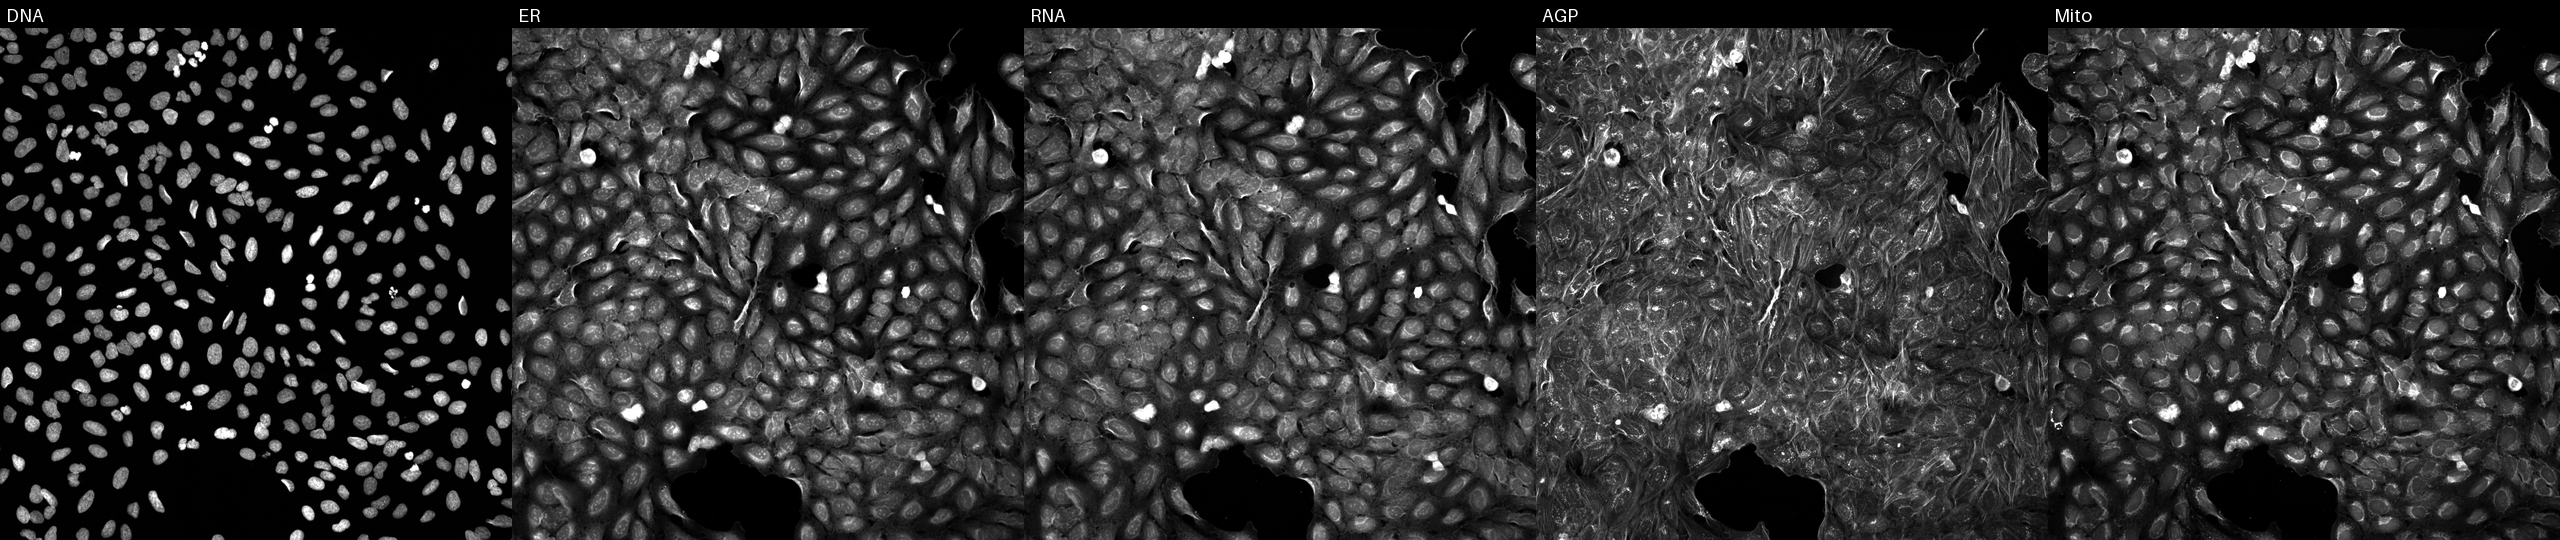
This image strip shows the five Cell Painting channels for a single field of U2OS cells treated with a small-molecule compound (InChIKey BBTKHIFJFYFNHU-UHFFFAOYSA-N) [SMILES: COCCN(Cc1nc(=O)c2ccccc2[nH]1)C(=O)Cc1cc(Cl)c2c(c1)OCCO2]. Channels (left→right): DNA, ER, RNA, AGP, and Mito.